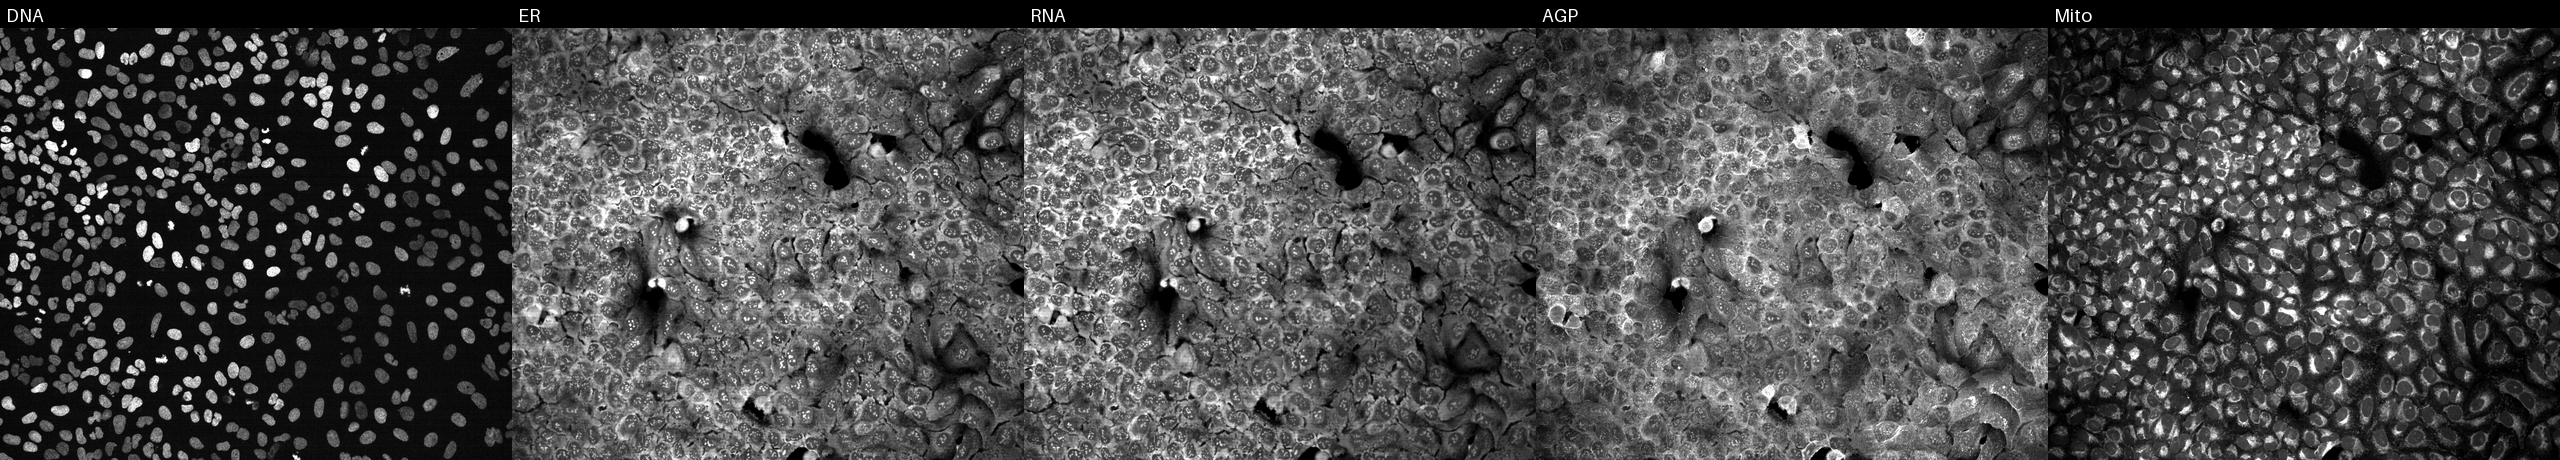
U2OS cells, Cell Painting assay, CRISPR-edited to disrupt ABCB7 (JUMP id JCP2022_800037). From left to right: DNA (nuclei); ER (endoplasmic reticulum); RNA (nucleoli and cytoplasmic RNA); AGP (actin cytoskeleton, Golgi, and plasma membrane); Mito (mitochondria). Each panel is percentile-stretched 16-bit fluorescence. Source 13, plate CP-CC9-R4-03, well J22.